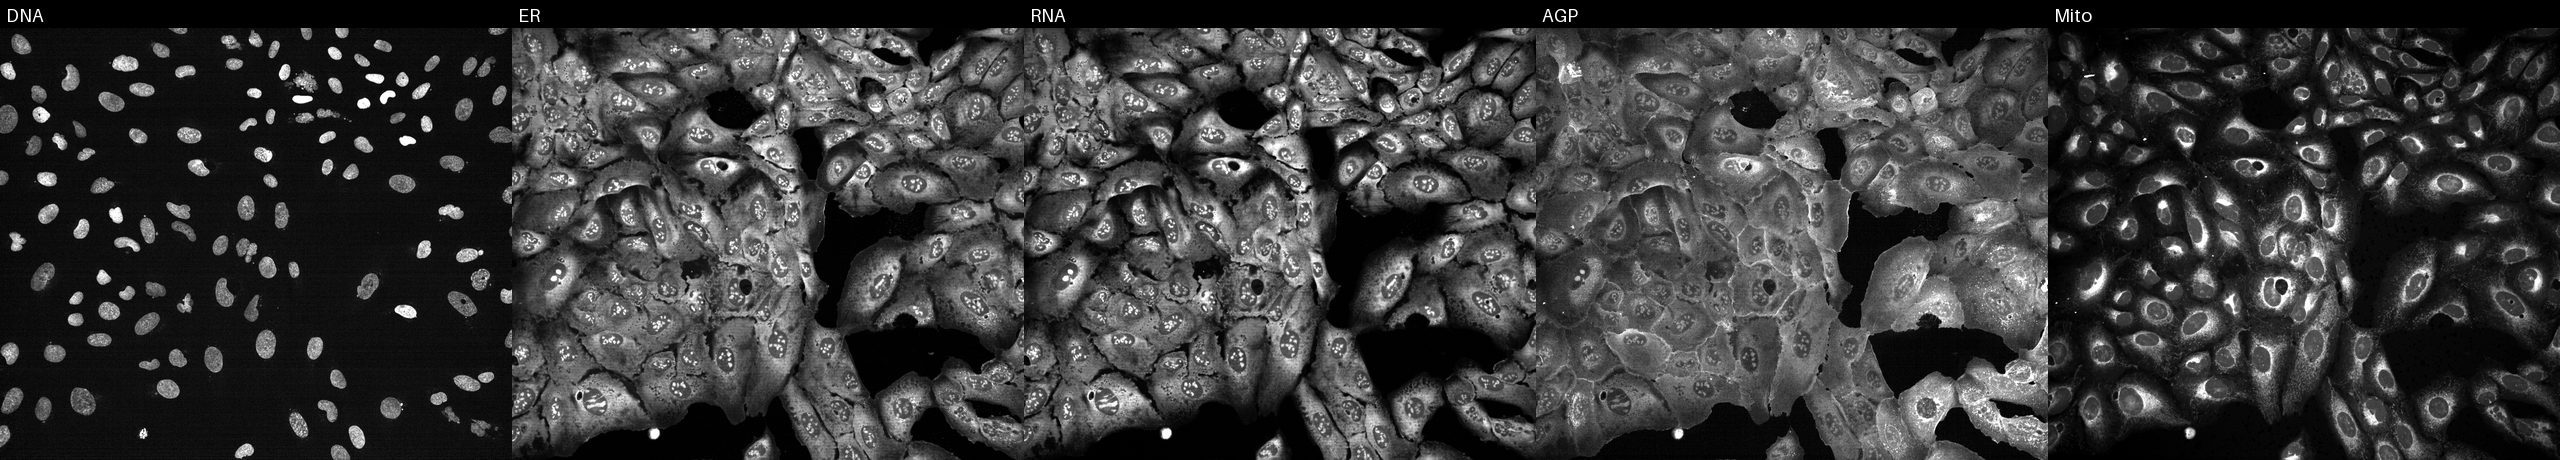
JUMP Cell Painting — CRISPR plate. U2OS cells with DNA2 knocked out by CRISPR (JUMP id JCP2022_801854). Panels show, left to right, DNA, ER, RNA, AGP, and Mito. Source 13, plate CP-CC9-R2-01, well F14.